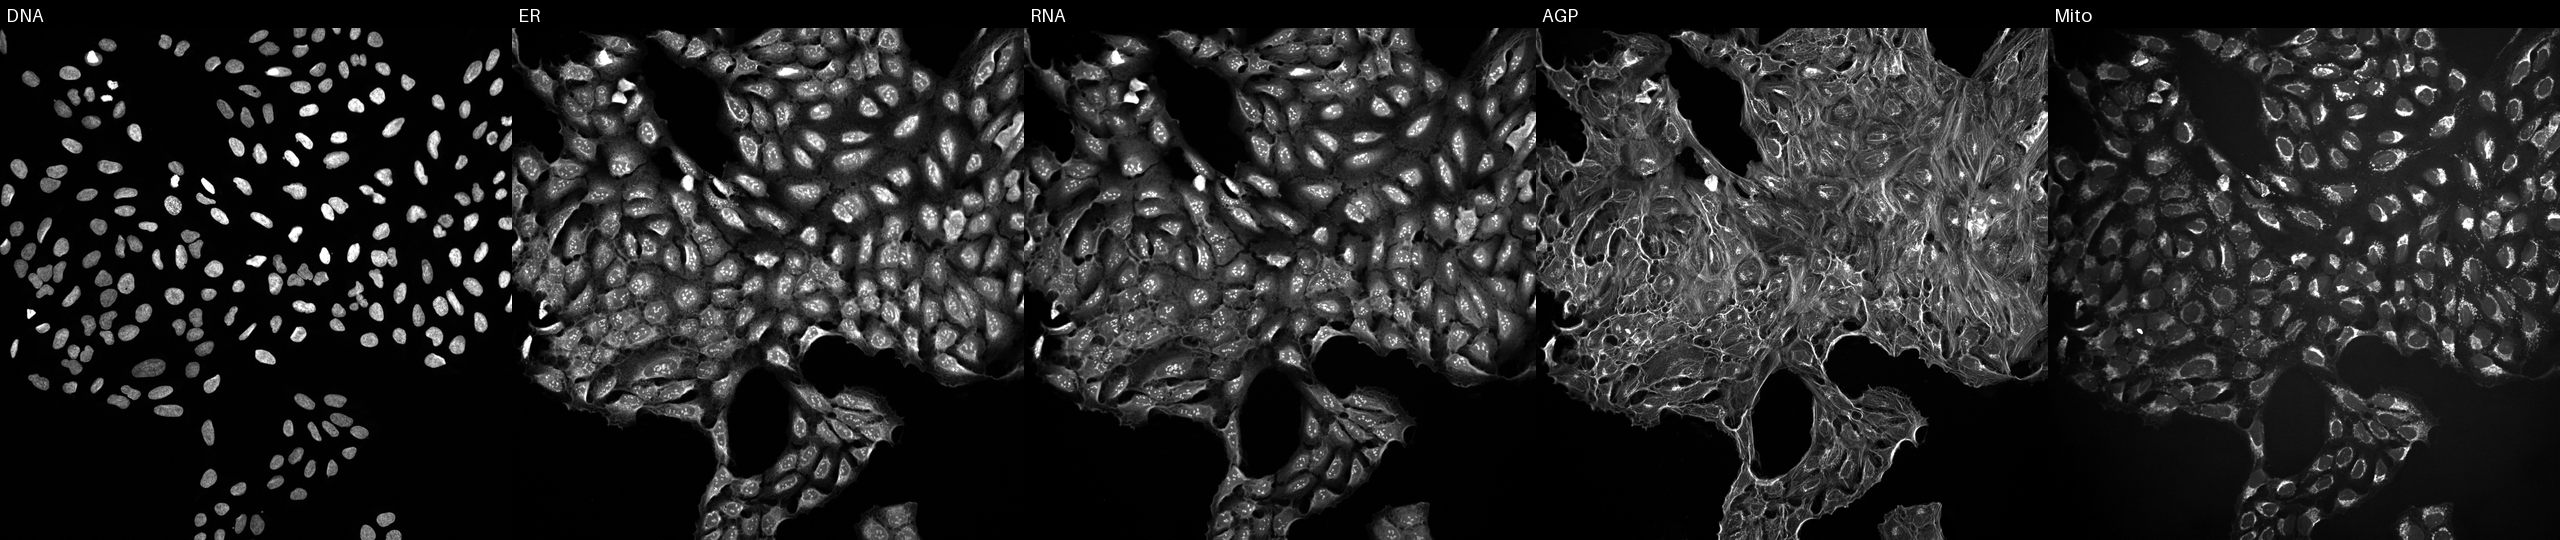
U2OS cells, Cell Painting assay, treated with a small-molecule compound (InChIKey VGZSUPCWNCWDAN-UHFFFAOYSA-N) (JUMP id JCP2022_093901). Channels (left→right): Hoechst 33342, concanavalin A, SYTO 14, phalloidin and WGA, MitoTracker. Each panel is percentile-stretched 16-bit fluorescence.